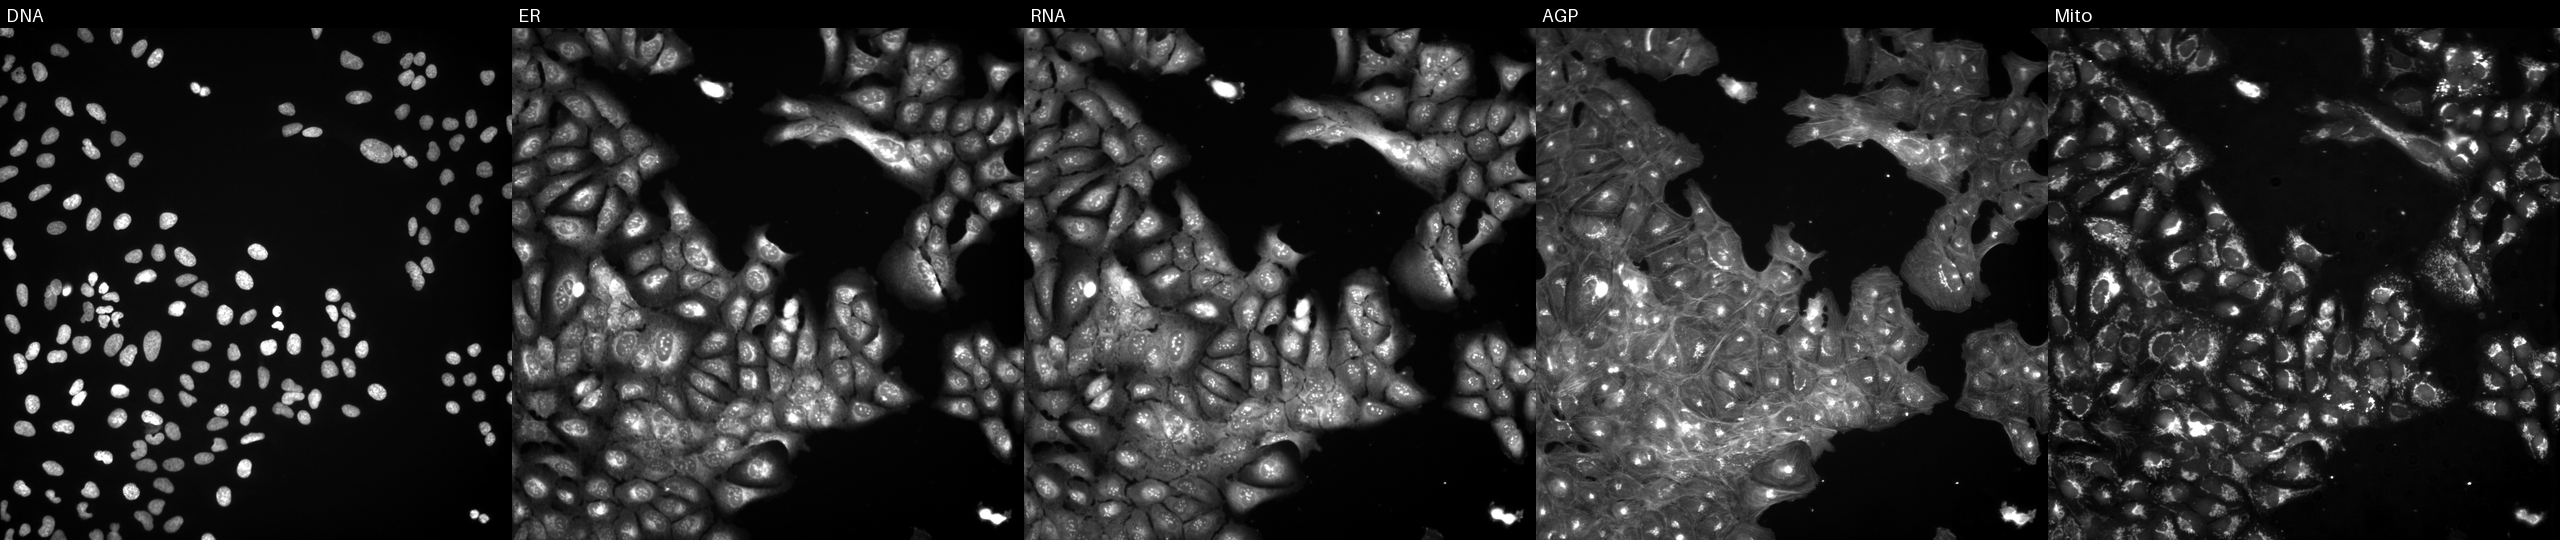
The five panels, left to right, show DNA (nuclei); ER (endoplasmic reticulum); RNA (nucleoli and cytoplasmic RNA); AGP (actin cytoskeleton, Golgi, and plasma membrane); Mito (mitochondria). U2OS osteosarcoma cells perturbed with a small-molecule compound (JUMP id JCP2022_021678). Cell Painting assay, JUMP-CP dataset.